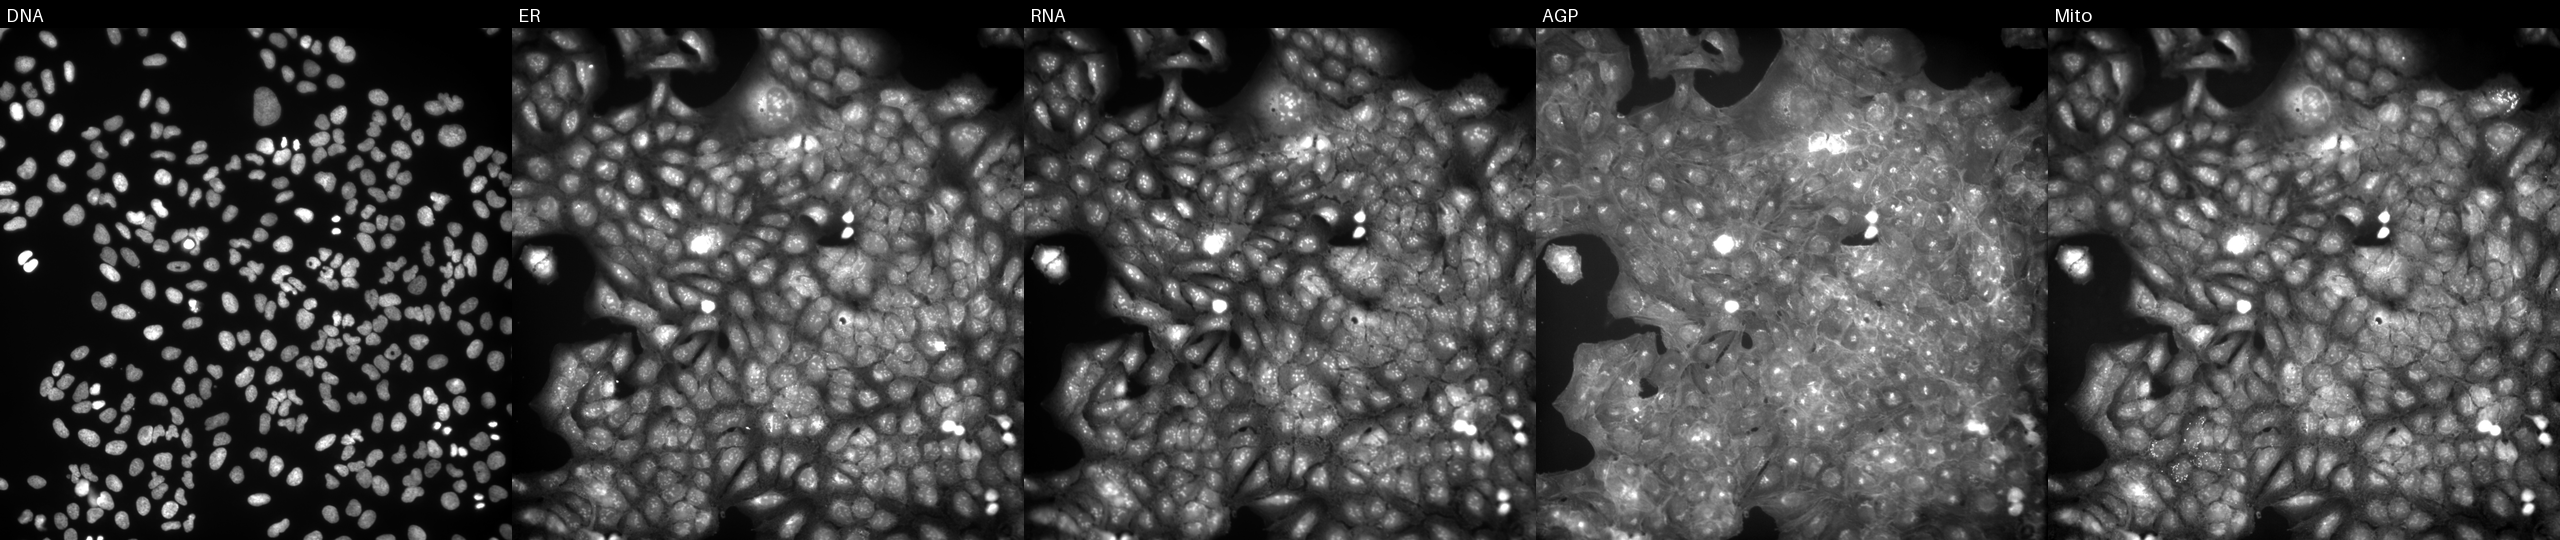
This image strip shows the five Cell Painting channels for a single field of U2OS cells exposed to the positive-control compound quinidine. The five panels, left to right, show Hoechst 33342, concanavalin A, SYTO 14, phalloidin and WGA, MitoTracker. Source 9, plate GR00003382, well AE25.